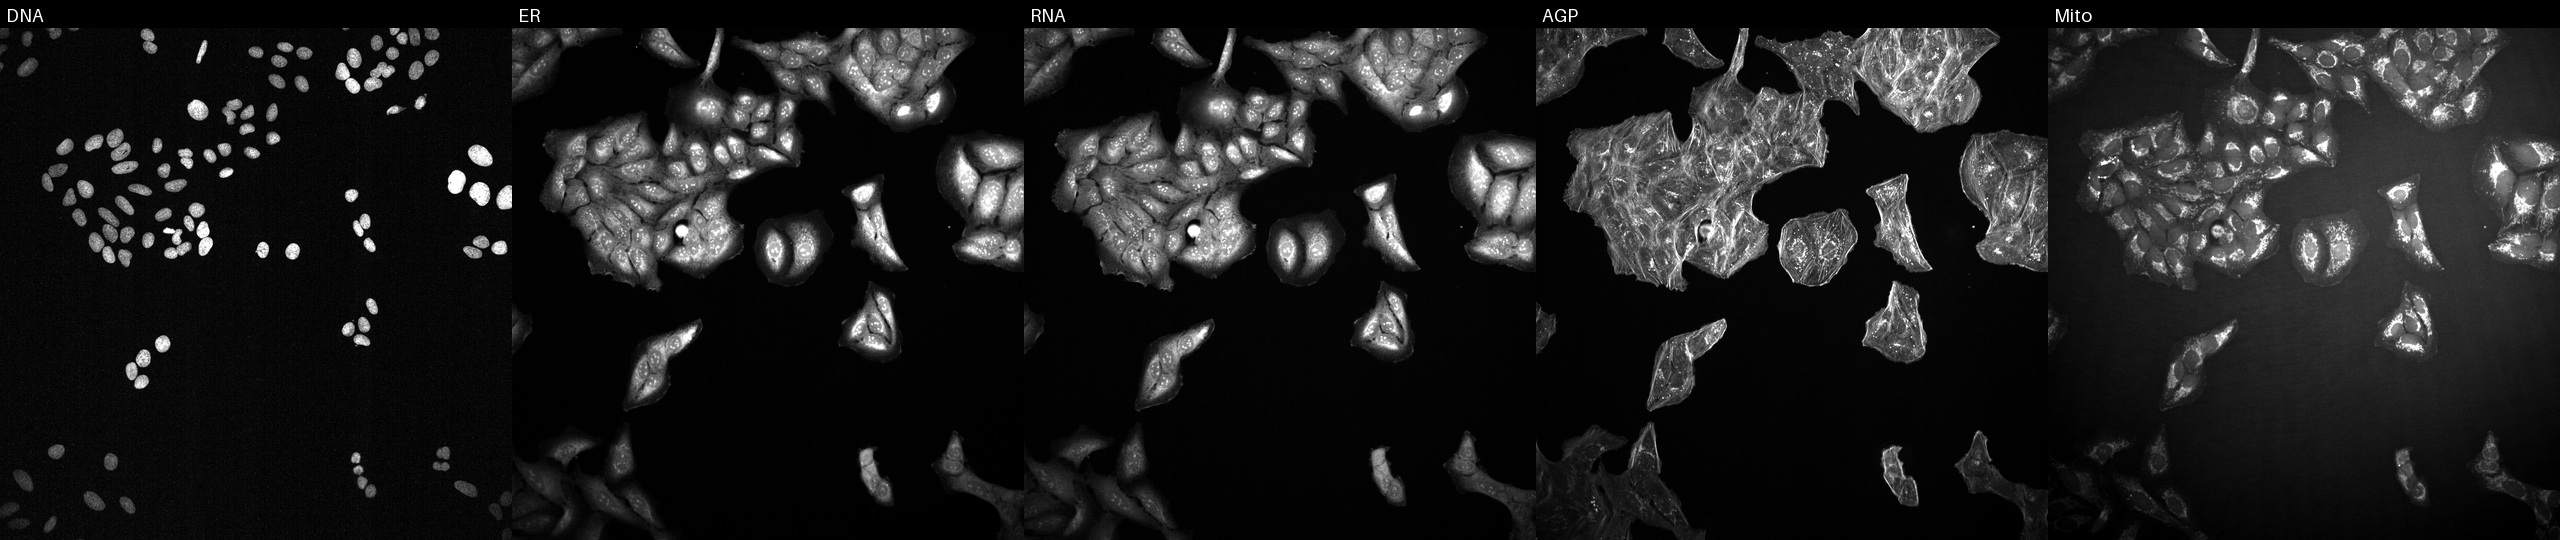
JUMP Cell Painting — TARGET2 plate. U2OS cells treated with a small-molecule compound (InChIKey DJKJVWJQAVGLHJ-UHFFFAOYSA-N) [SMILES: N=c1nc(N2CCNCC2)c2c([nH]1)C1=C(CC2)OC2CCCCC12]. Channels (left→right): DNA (nuclei); ER (endoplasmic reticulum); RNA (nucleoli and cytoplasmic RNA); AGP (actin cytoskeleton, Golgi, and plasma membrane); Mito (mitochondria).